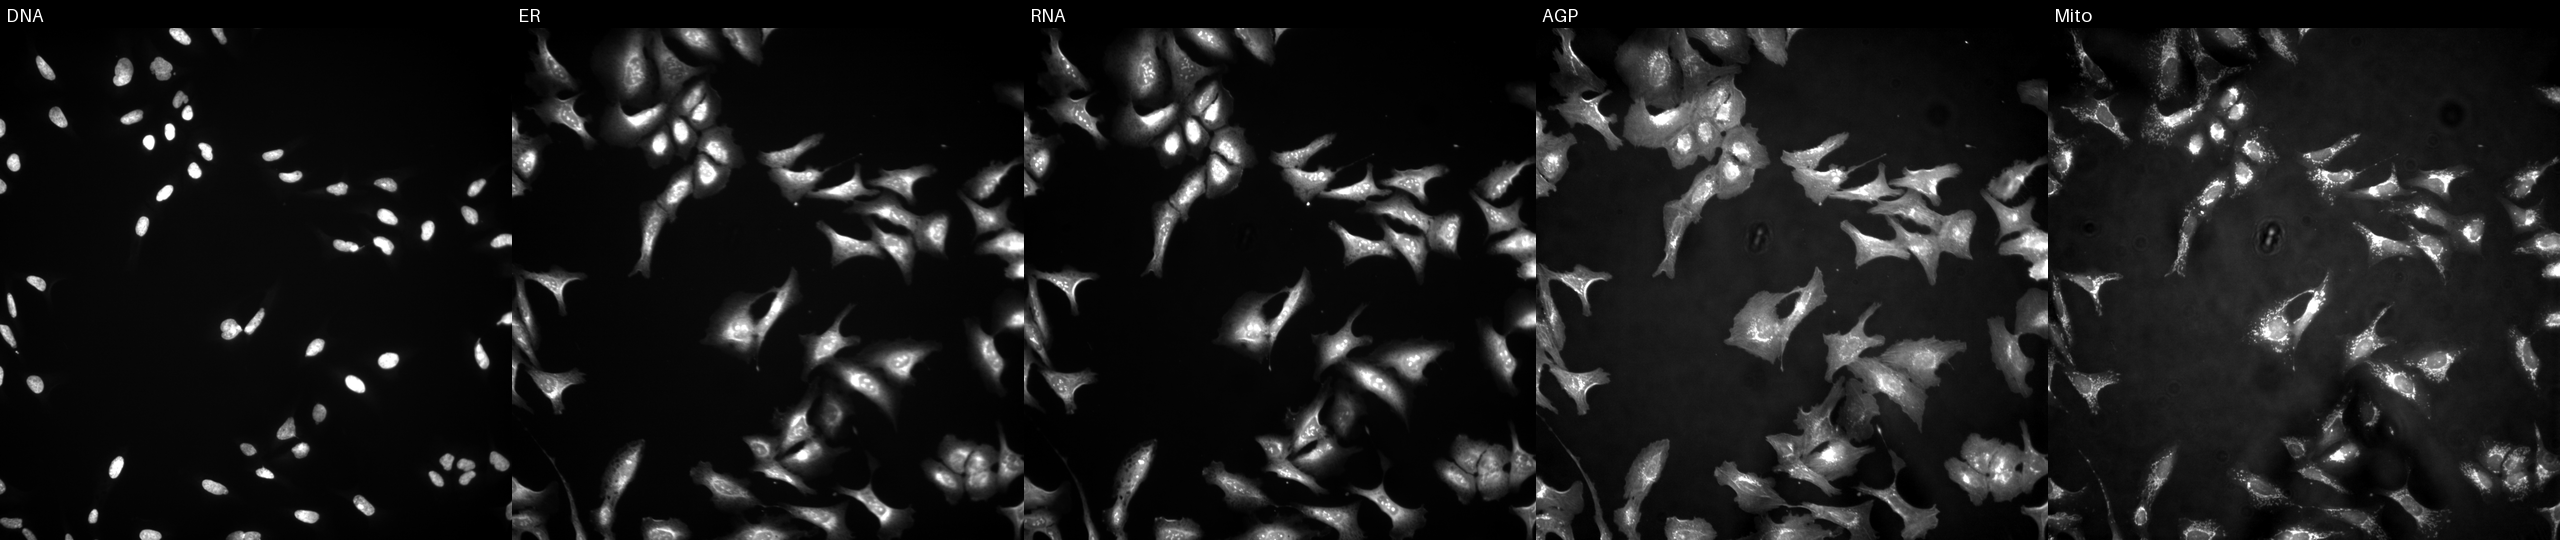
U2OS cells, Cell Painting assay, transduced with an ORF construct for CHMP5 (JUMP id JCP2022_907761). The five panels, left to right, show DNA, ER, RNA, AGP, and Mito. Each panel is percentile-stretched 16-bit fluorescence. Source 4, plate BR00121543, well H18.